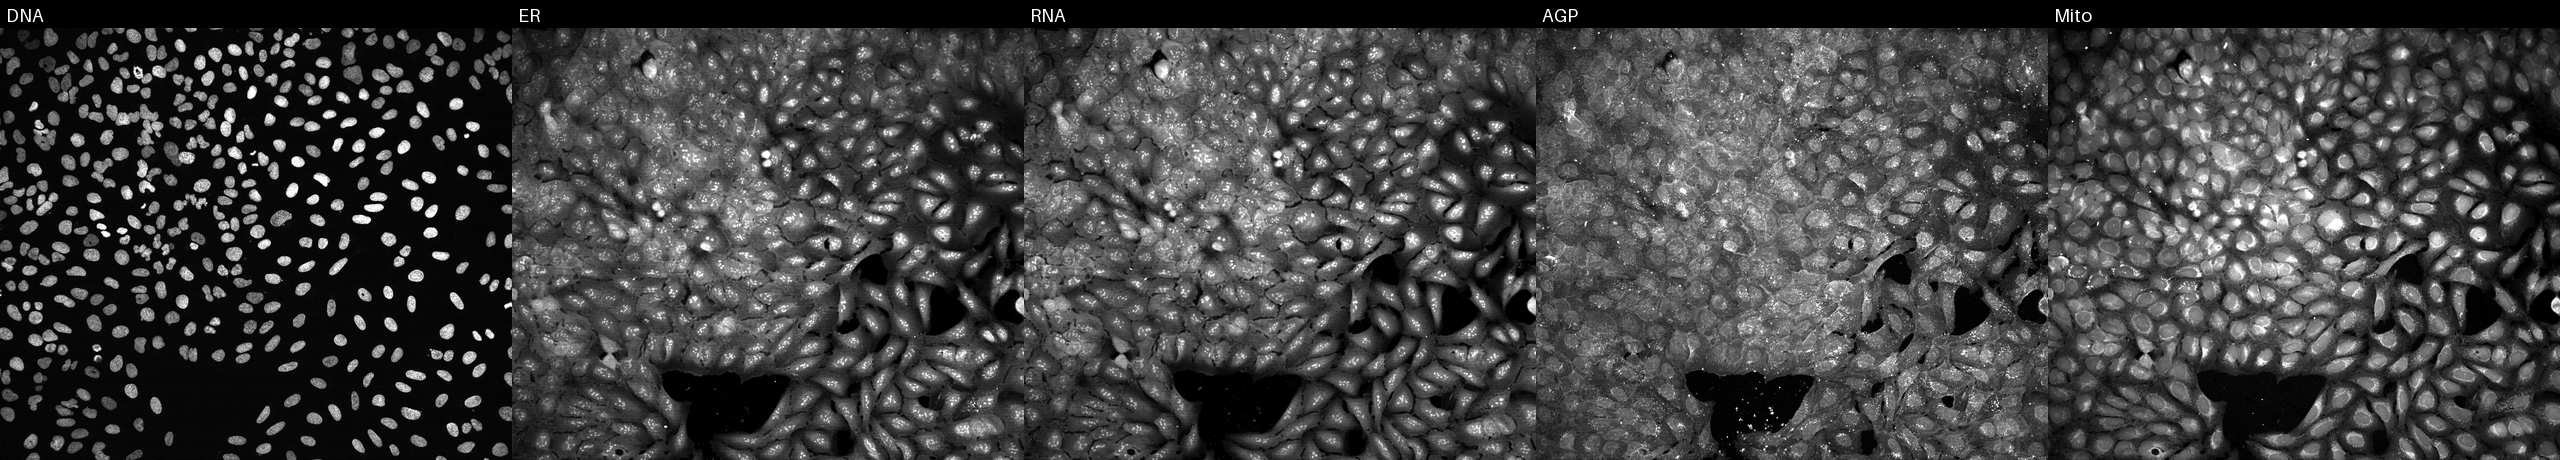
JUMP Cell Painting — CRISPR plate. U2OS cells following CRISPR knockout of GNPDA1. Channels (left→right): Hoechst 33342, concanavalin A, SYTO 14, phalloidin and WGA, MitoTracker. Source 13, plate CP-CC9-R1-01, well J04.